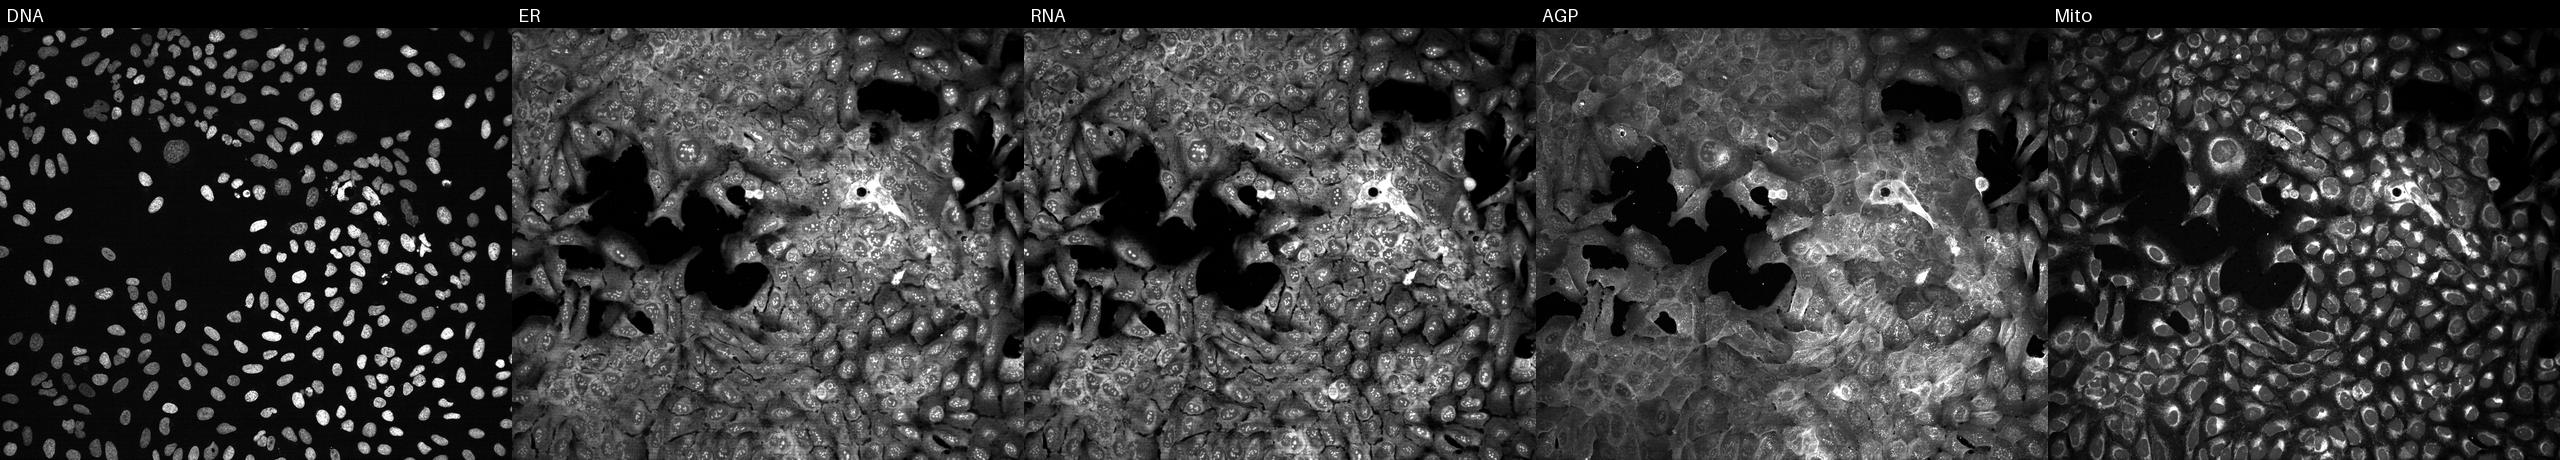
JUMP Cell Painting — CRISPR plate. U2OS cells CRISPR-edited to disrupt PRSS22 (JUMP id JCP2022_805580). From left to right: DNA, ER, RNA, AGP, and Mito.